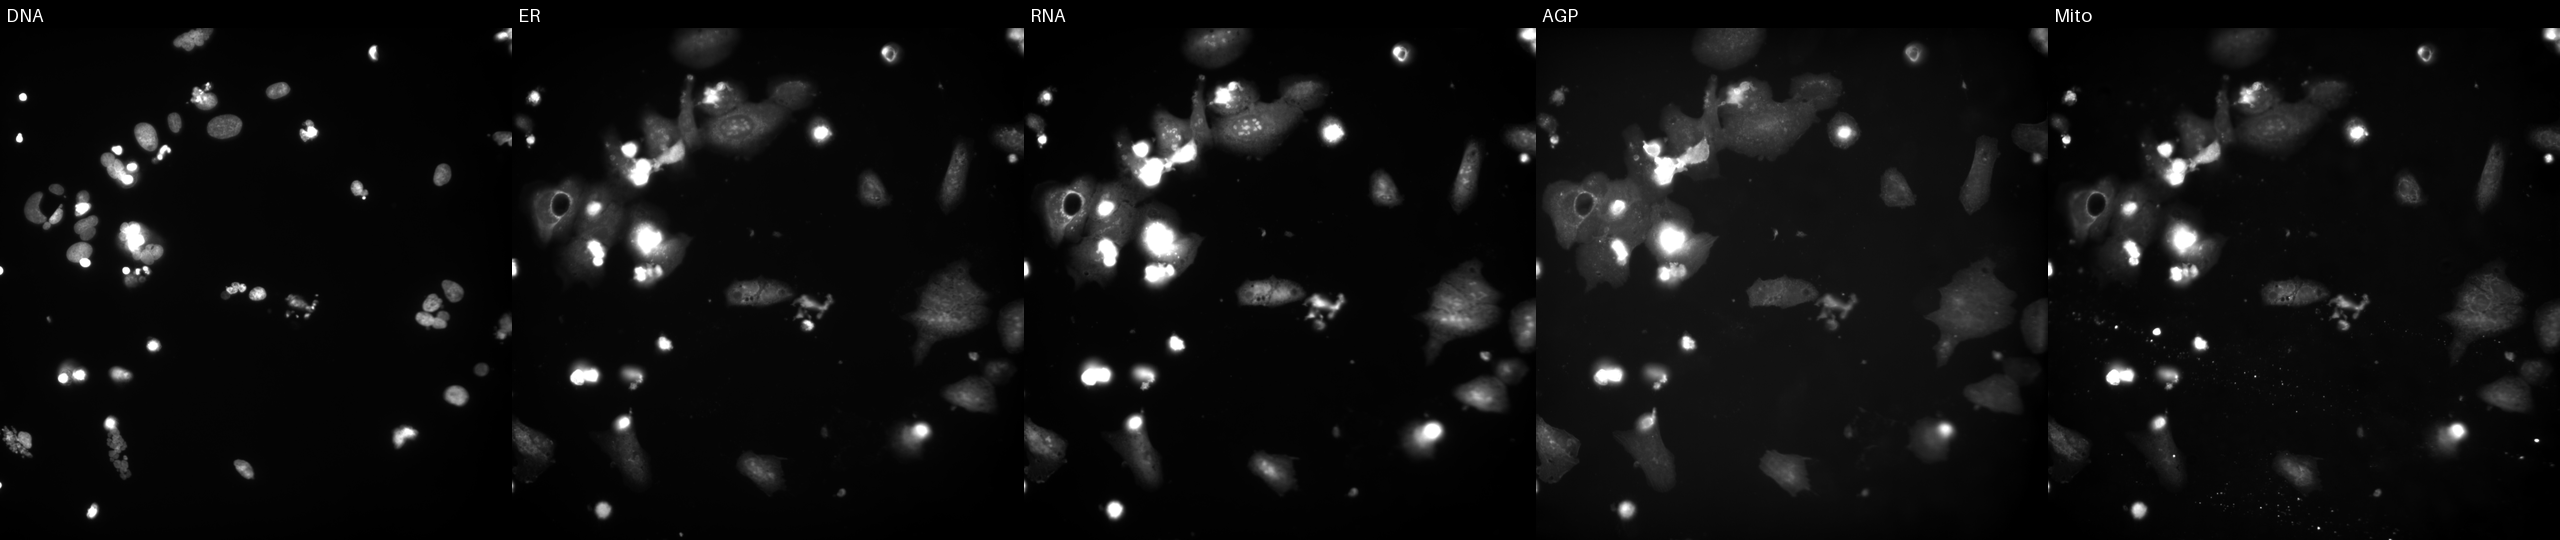
JUMP Cell Painting — COMPOUND plate. U2OS cells perturbed with a small-molecule compound (InChIKey QYBHTSGICZSSPB-UHFFFAOYSA-N). The five panels, left to right, show Hoechst 33342, concanavalin A, SYTO 14, phalloidin and WGA, MitoTracker. Source 9, plate GR00003382, well AC44.